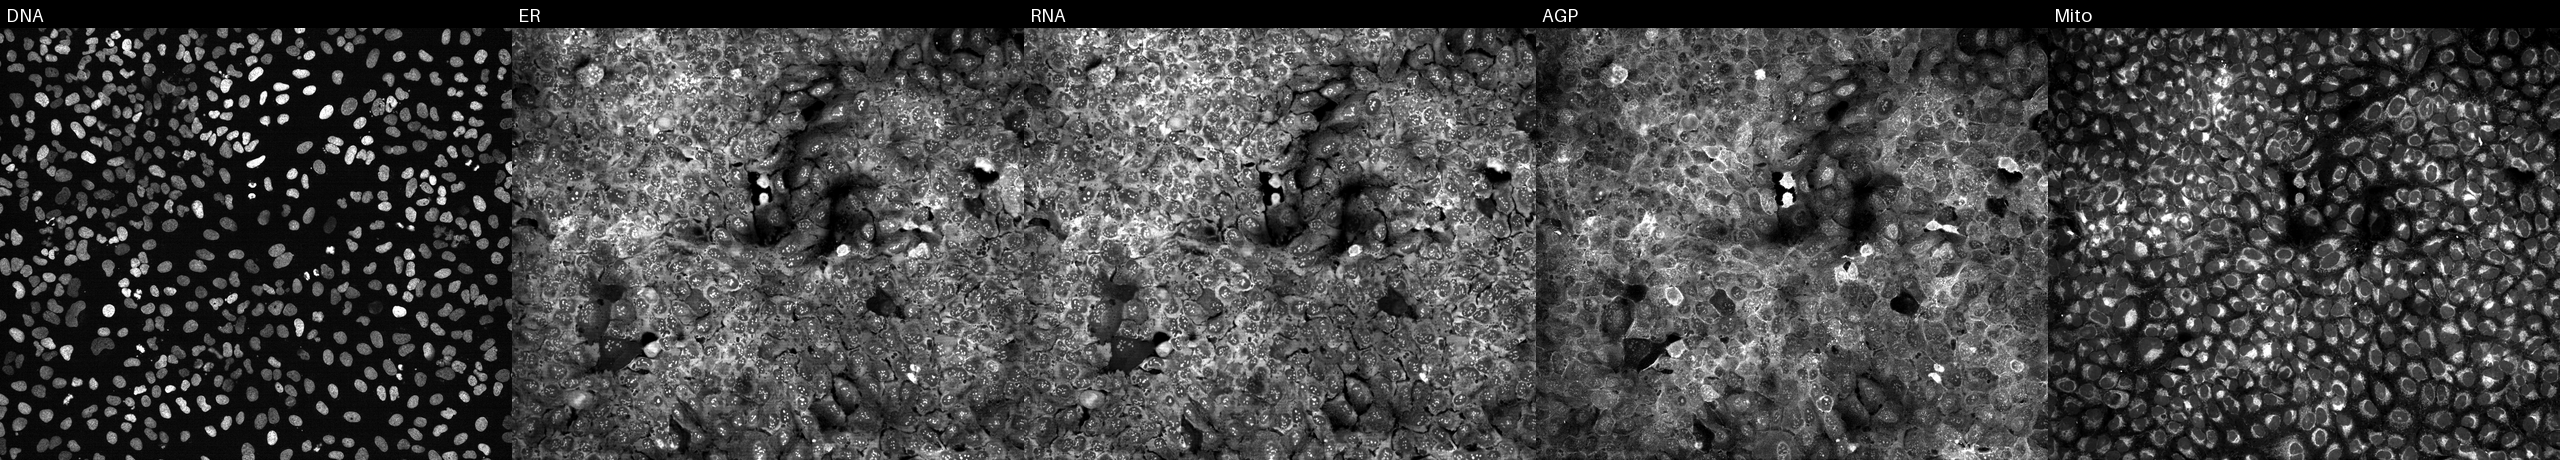
U2OS cells, Cell Painting assay, following CRISPR knockout of SCAMP3. The five panels, left to right, show Hoechst 33342, concanavalin A, SYTO 14, phalloidin and WGA, MitoTracker. Each panel is percentile-stretched 16-bit fluorescence.